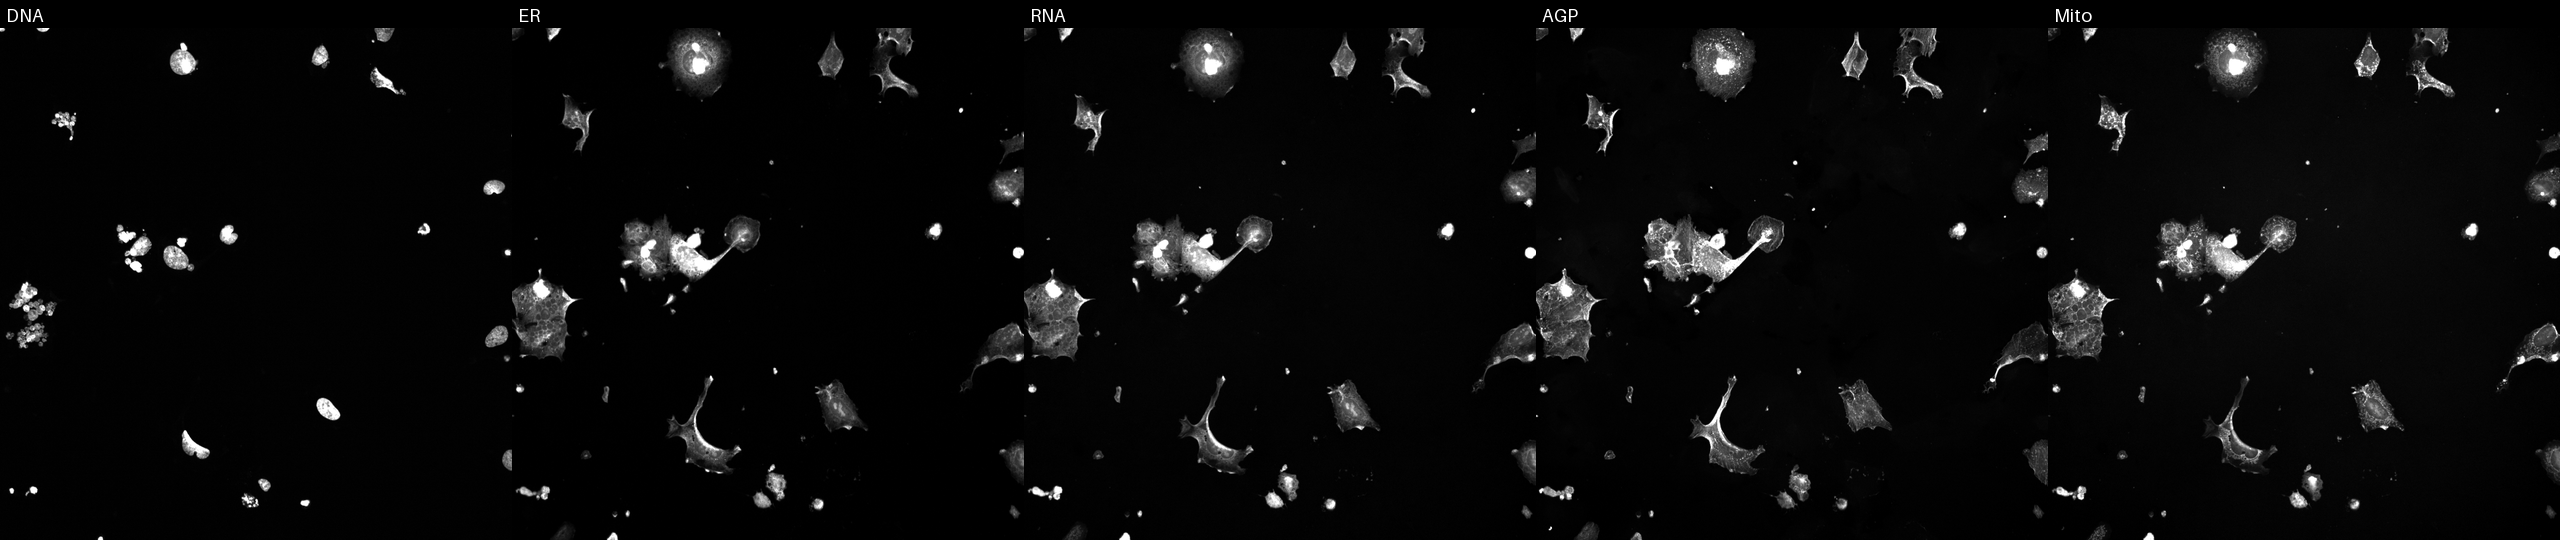
Panels show, left to right, DNA, ER, RNA, AGP, and Mito. U2OS osteosarcoma cells exposed to a small-molecule compound (InChIKey MTJHLONVHHPNSI-UHFFFAOYSA-N). Cell Painting assay, JUMP-CP dataset.